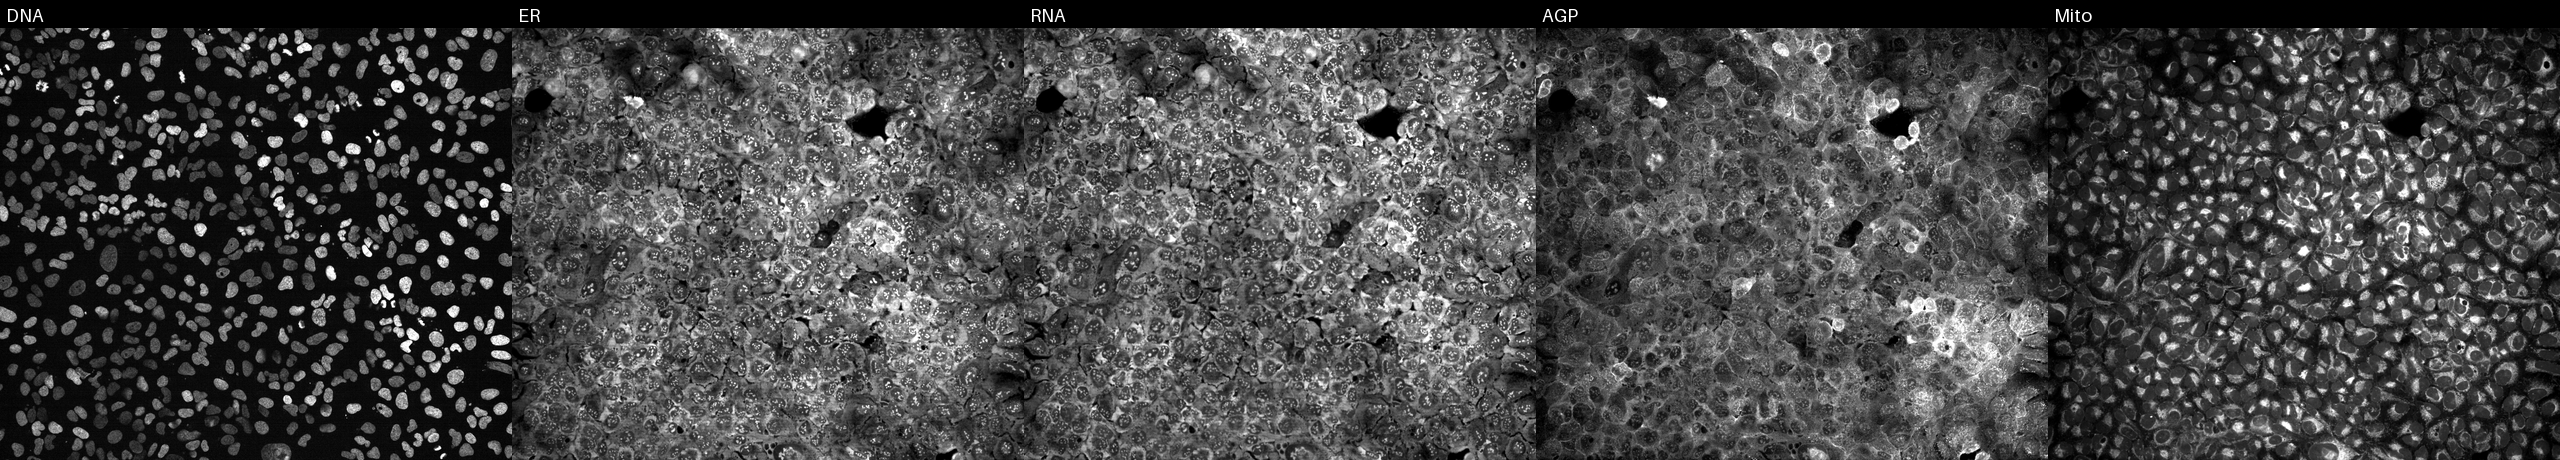
High-content fluorescence microscopy (Cell Painting). Cell line: U2OS. Perturbation: following CRISPR knockout of TMX4. Panels show, left to right, DNA, ER, RNA, AGP, and Mito. Source 13, plate CP-CC9-R4-04, well G08.